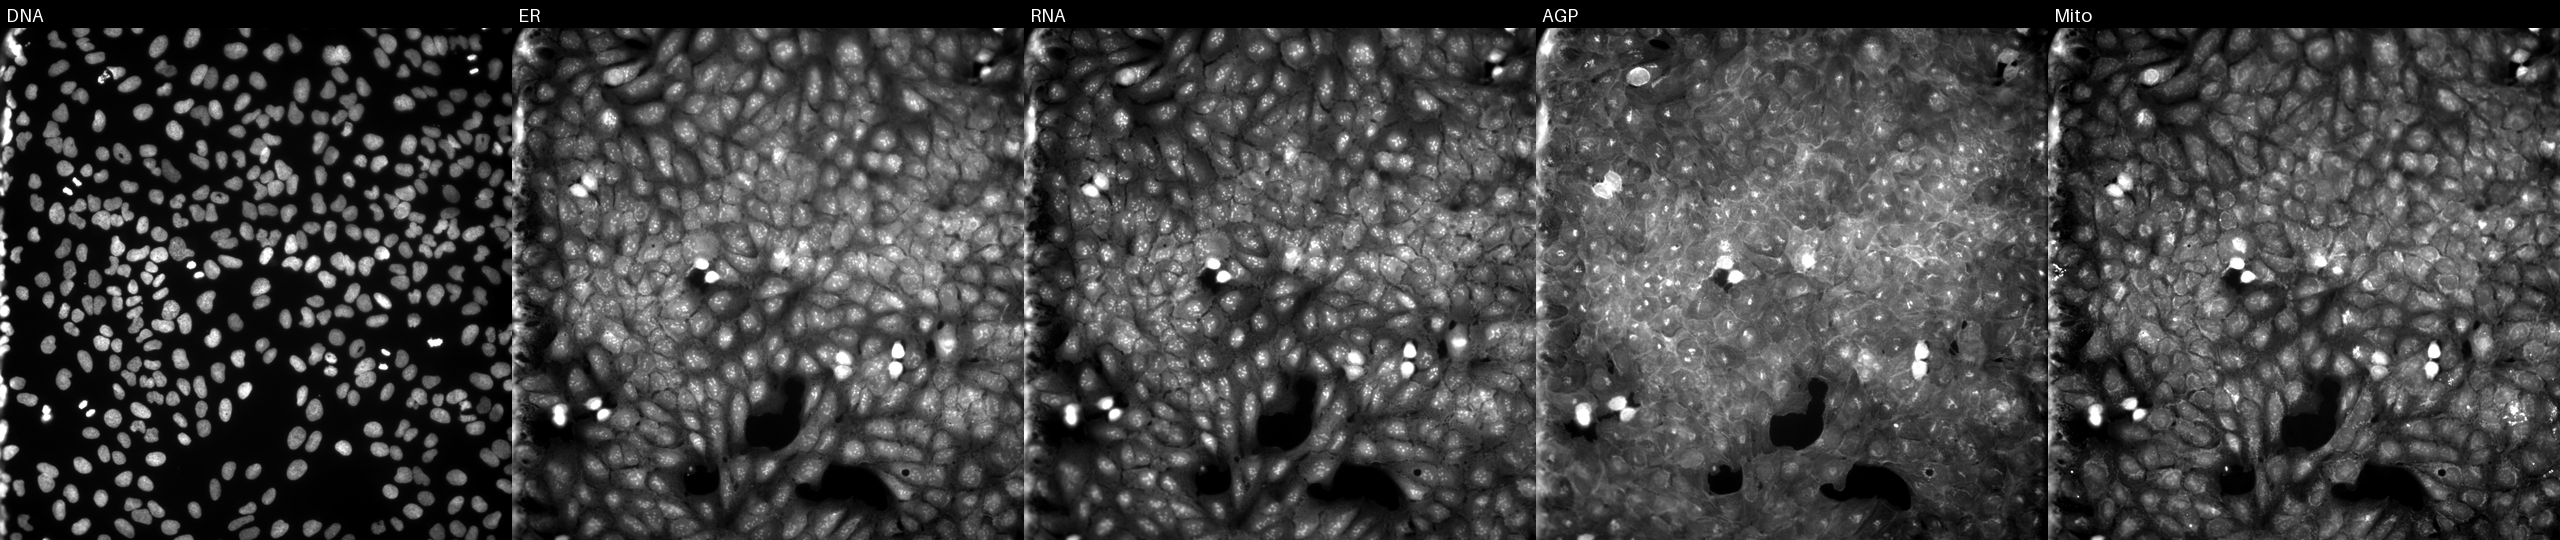
High-content fluorescence microscopy (Cell Painting). Cell line: U2OS. Perturbation: perturbed with a small-molecule compound (InChIKey CMMJGQKHHDBTCC-UHFFFAOYSA-N) [SMILES: CCOc1ccc(Nc2sc(=O)n(Cc3ccccc3)c2O)cc1] (JUMP id JCP2022_012103). From left to right: DNA, ER, RNA, AGP, and Mito.